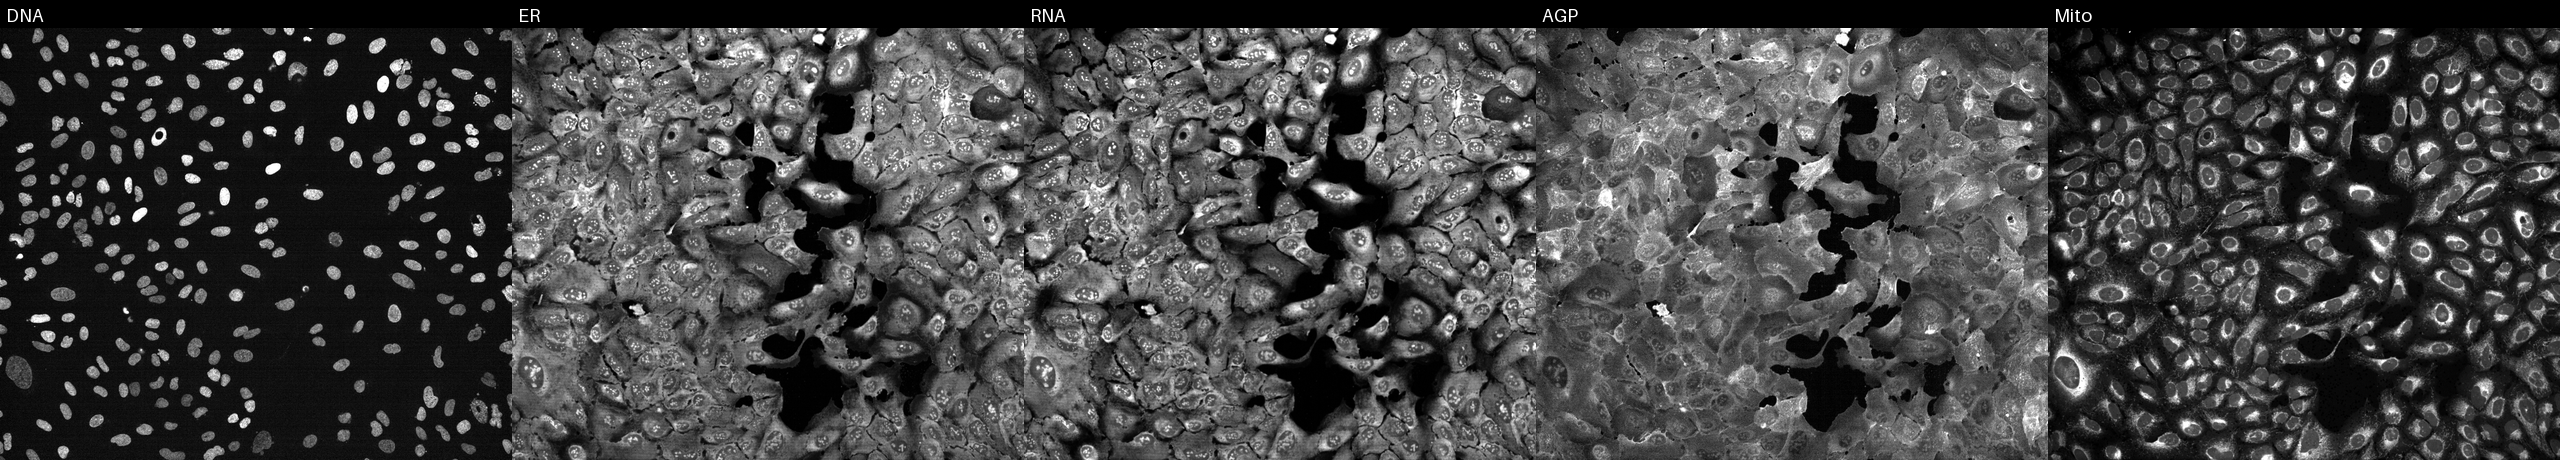
JUMP Cell Painting — CRISPR plate. U2OS cells with SLFN12 knocked out by CRISPR. From left to right: DNA (nuclei); ER (endoplasmic reticulum); RNA (nucleoli and cytoplasmic RNA); AGP (actin cytoskeleton, Golgi, and plasma membrane); Mito (mitochondria). Source 13, plate CP-CC9-R2-02, well B05.